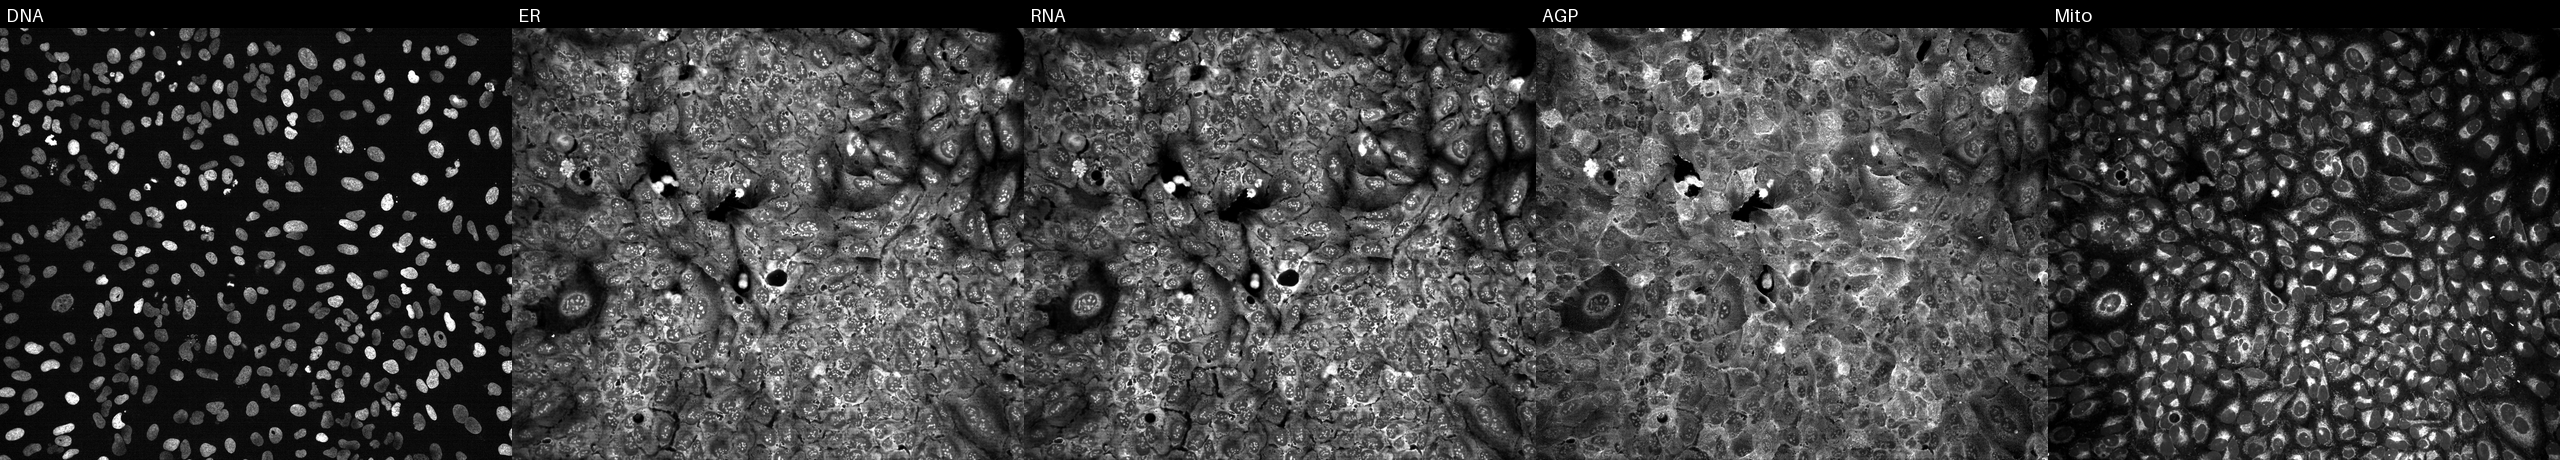
High-content fluorescence microscopy (Cell Painting). Cell line: U2OS. Perturbation: following CRISPR knockout of ATP8A2. From left to right: Hoechst 33342, concanavalin A, SYTO 14, phalloidin and WGA, MitoTracker.